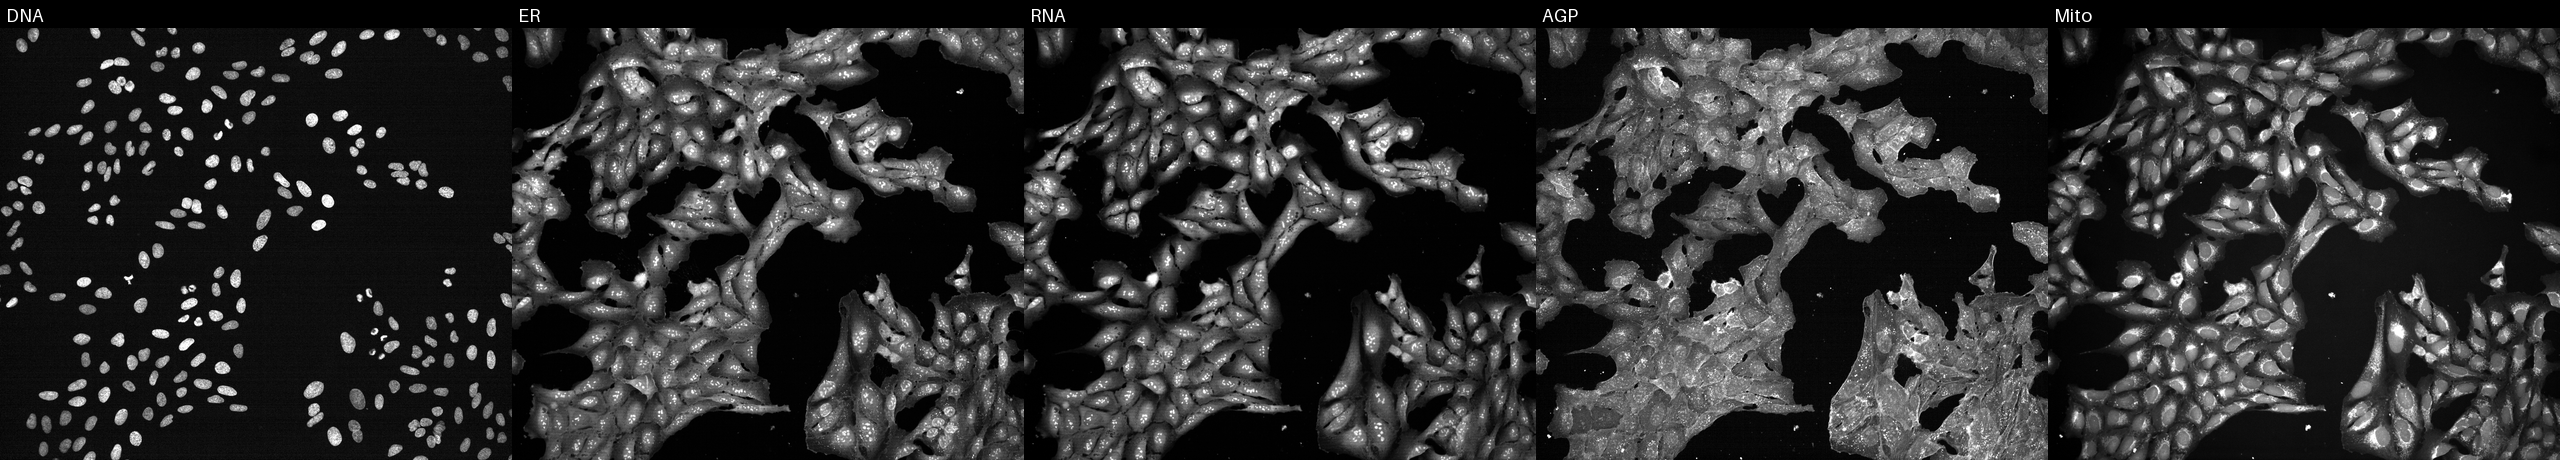
JUMP Cell Painting — TARGET2 plate. U2OS cells exposed to a small-molecule compound (JUMP id JCP2022_033936). Channels (left→right): Hoechst 33342, concanavalin A, SYTO 14, phalloidin and WGA, MitoTracker. Source 7, plate CP2-SC1-25, well F17.